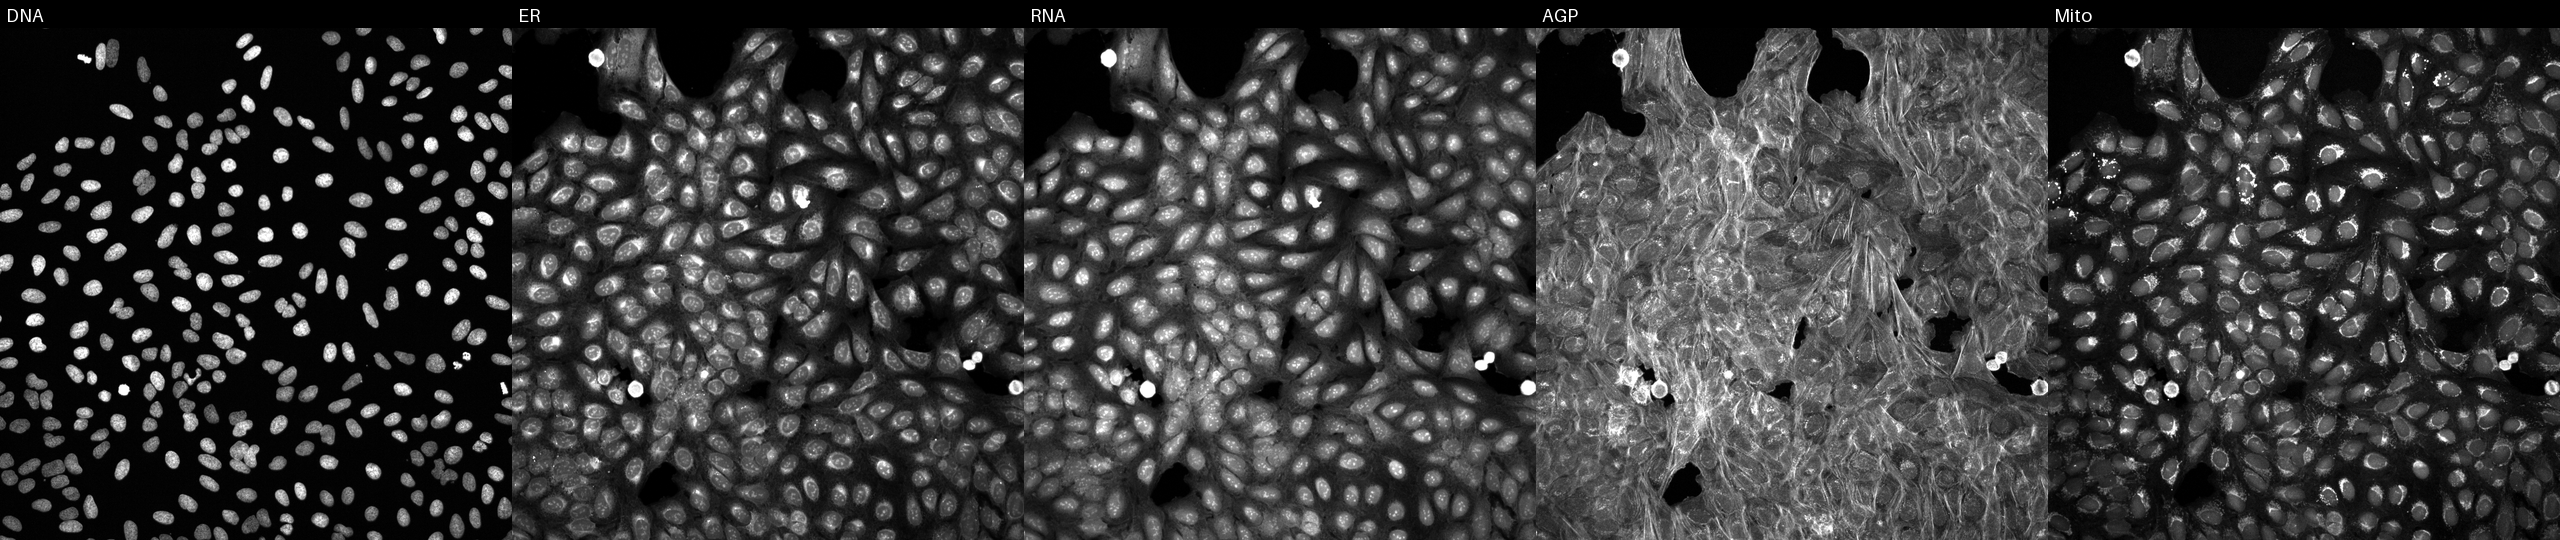
JUMP Cell Painting — TARGET2 plate. U2OS cells exposed to a small-molecule compound (InChIKey XNOPRXBHLZRZKH-UHFFFAOYSA-N). Panels show, left to right, Hoechst 33342, concanavalin A, SYTO 14, phalloidin and WGA, MitoTracker. Source 6, plate 110000294901, well D21.